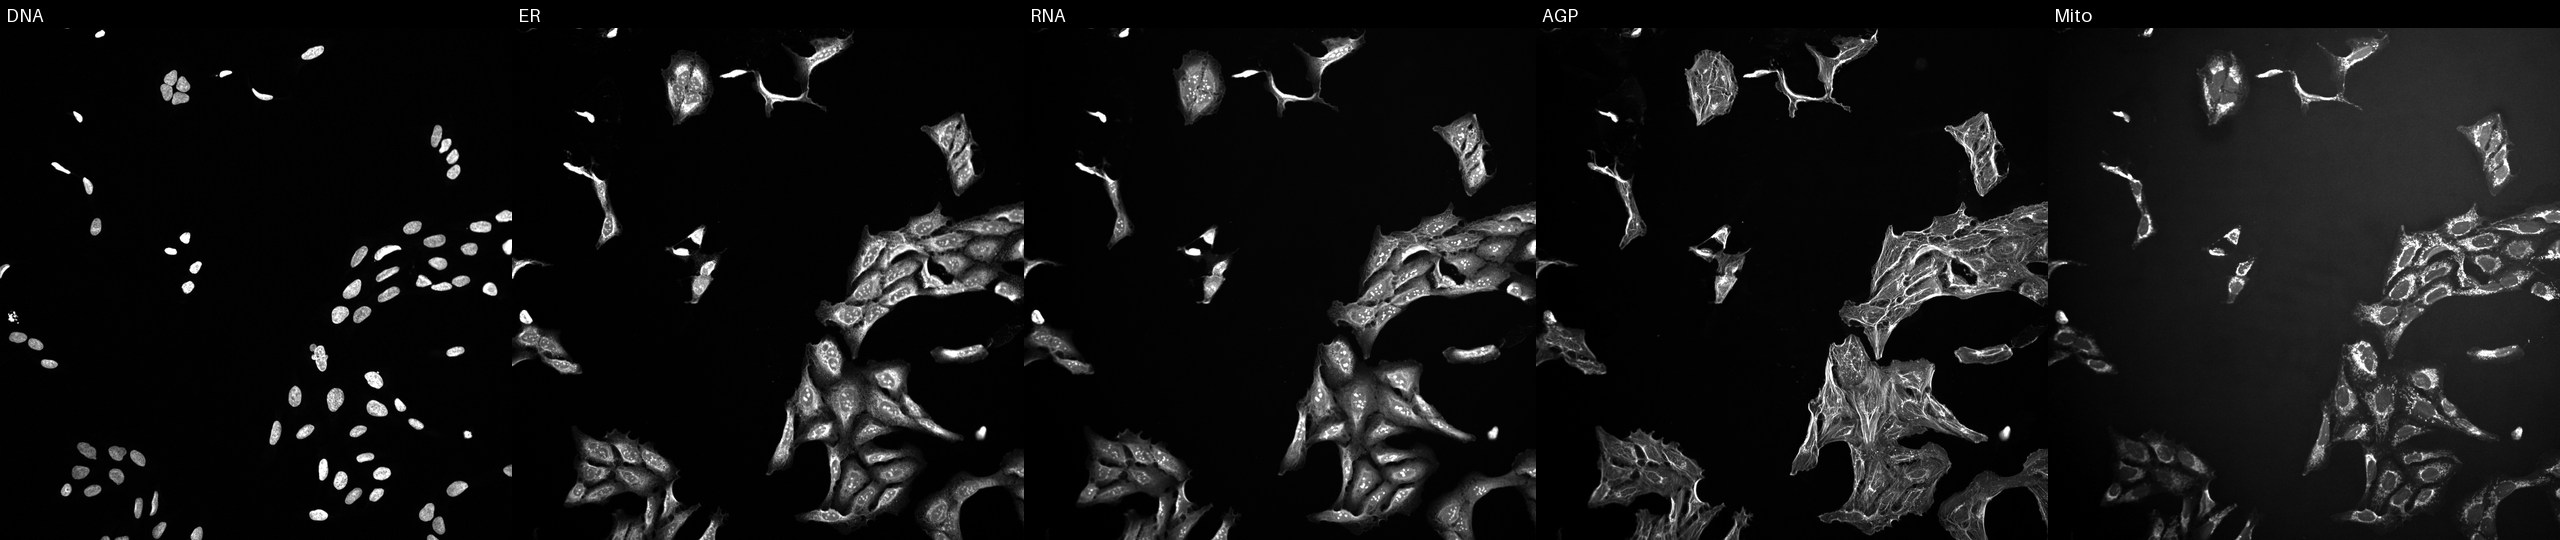
This image strip shows the five Cell Painting channels for a single field of U2OS cells treated with a small-molecule compound (InChIKey VERWOWGGCGHDQE-UHFFFAOYSA-N) (JUMP id JCP2022_093480). The five panels, left to right, show Hoechst 33342, concanavalin A, SYTO 14, phalloidin and WGA, MitoTracker.